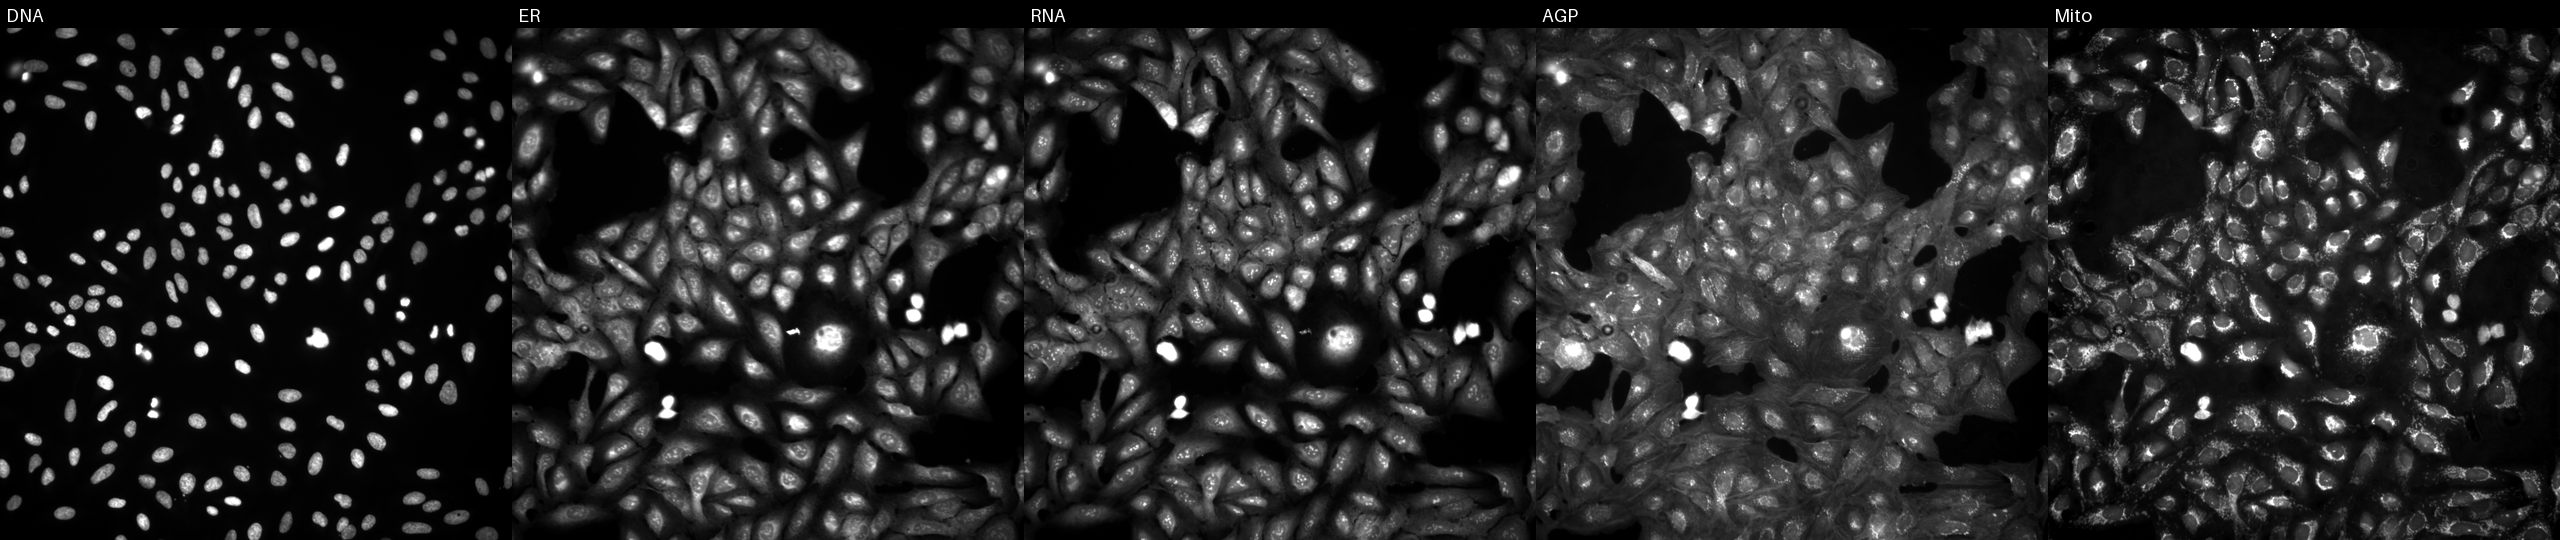
Five-channel Cell Painting image of U2OS cells in an empty control well (no perturbation) (JUMP id JCP2022_999999). Panels show, left to right, Hoechst 33342, concanavalin A, SYTO 14, phalloidin and WGA, MitoTracker.